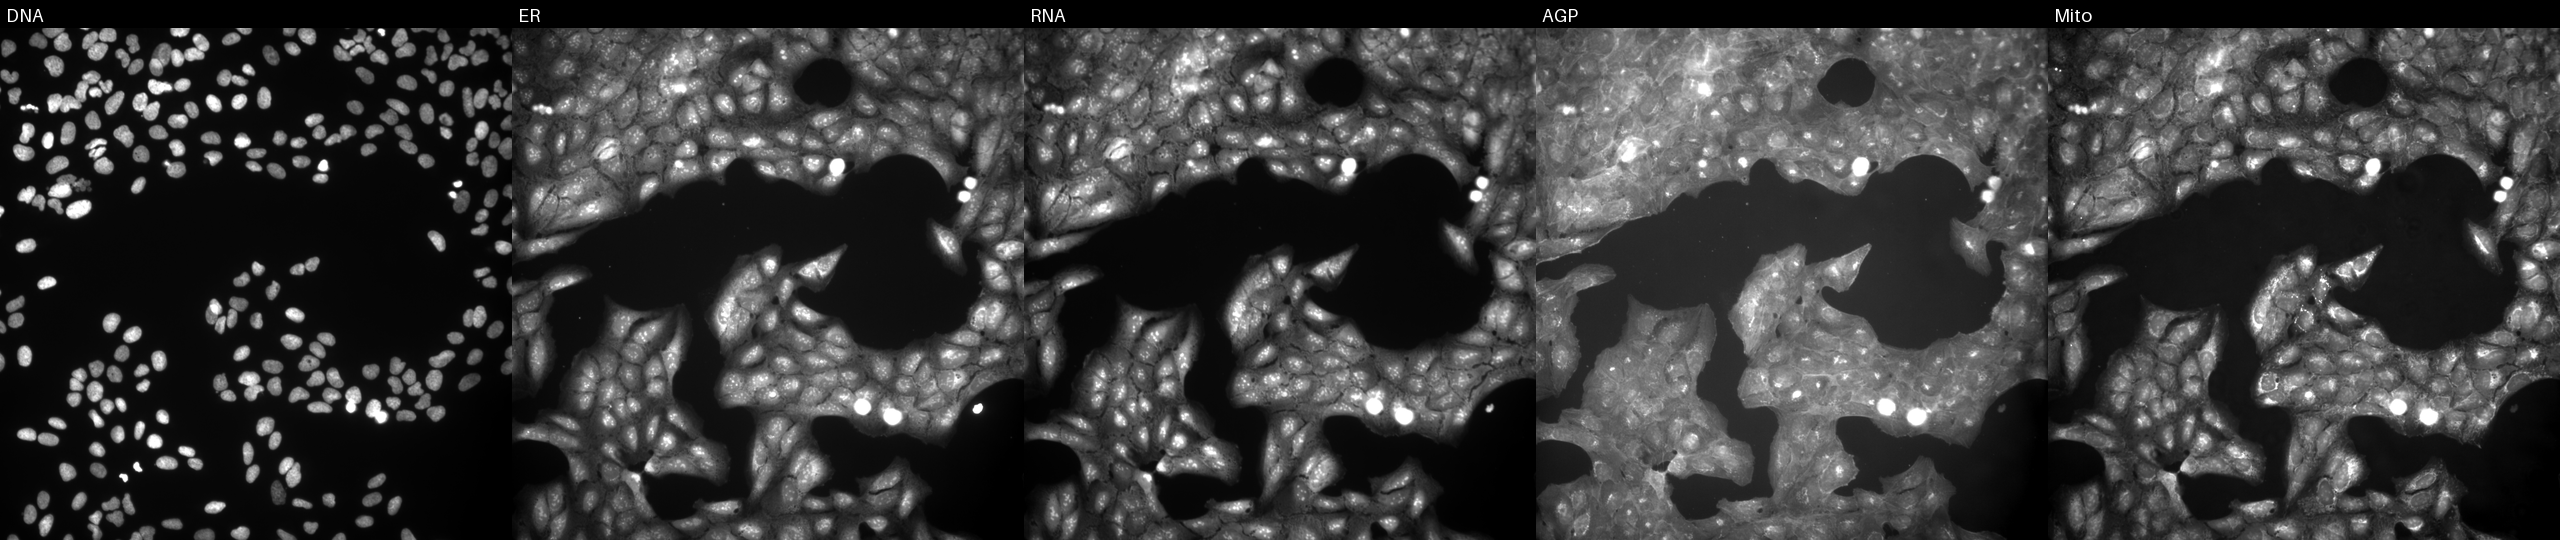
This image strip shows the five Cell Painting channels for a single field of U2OS cells exposed to a small-molecule compound (InChIKey KENJNQGKULJCIX-UHFFFAOYSA-N) [SMILES: O=C(Nc1ccccc1)c1cc(S(=O)(=O)N2CCCCC2)c(Cl)cc1Cl] (JUMP id JCP2022_044096). Panels show, left to right, DNA (nuclei); ER (endoplasmic reticulum); RNA (nucleoli and cytoplasmic RNA); AGP (actin cytoskeleton, Golgi, and plasma membrane); Mito (mitochondria). Source 9, plate GR00003382, well F37.